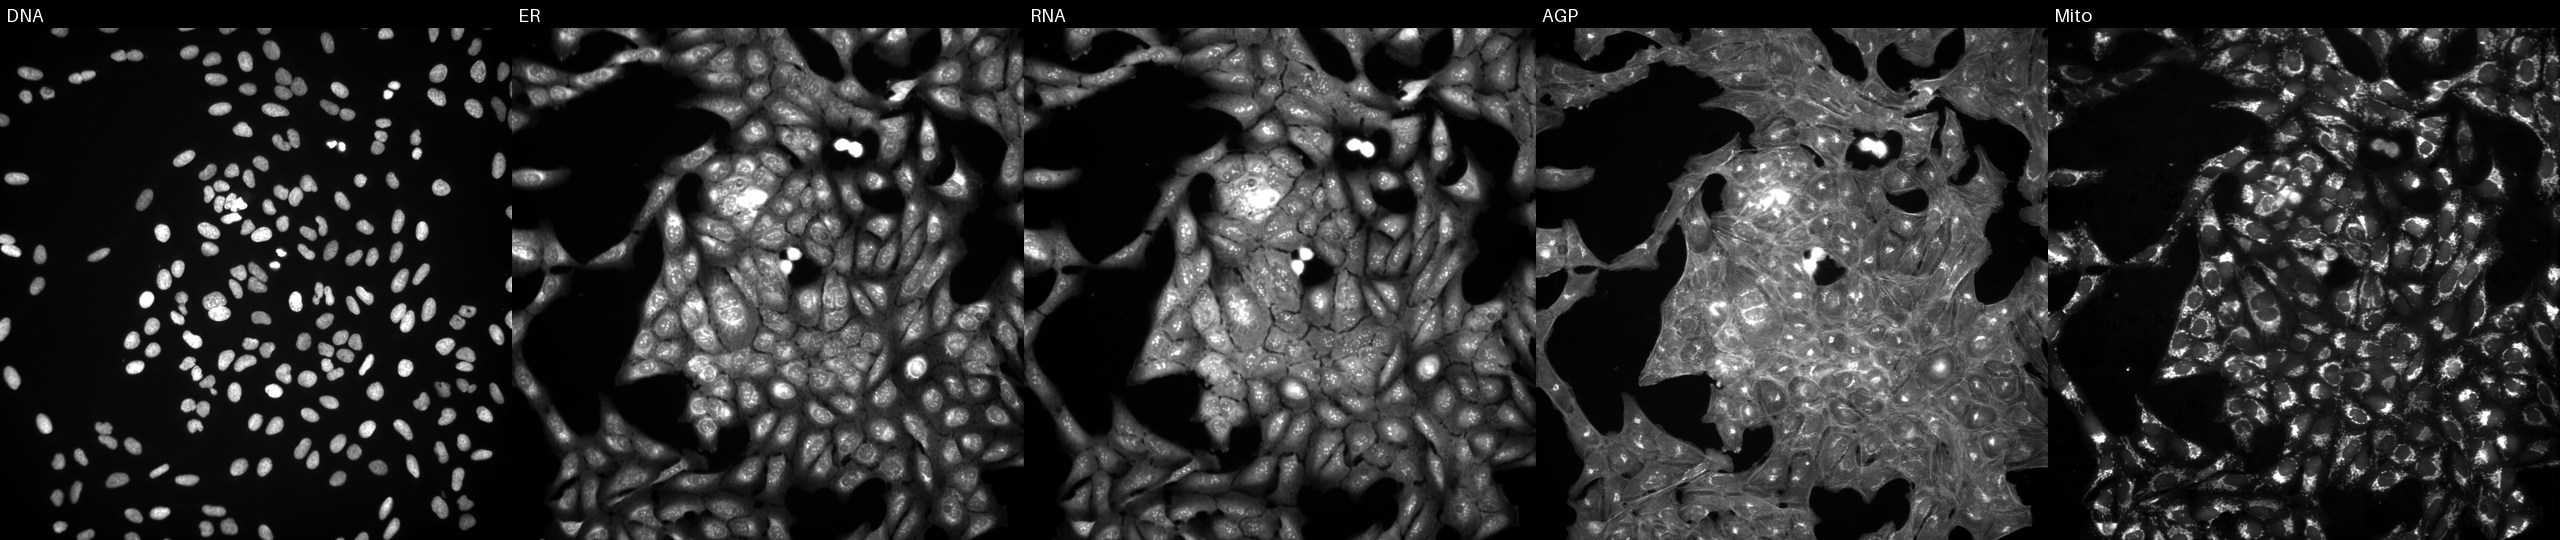
Channels (left→right): Hoechst 33342, concanavalin A, SYTO 14, phalloidin and WGA, MitoTracker. U2OS osteosarcoma cells treated with a small-molecule compound (InChIKey TZDUHAJSIBHXDL-UHFFFAOYSA-N) [SMILES: CC(OC(=O)NCC1(CC(=O)O)CCCCC1)OC(=O)C(C)C] (JUMP id JCP2022_087693). Cell Painting assay, JUMP-CP dataset.